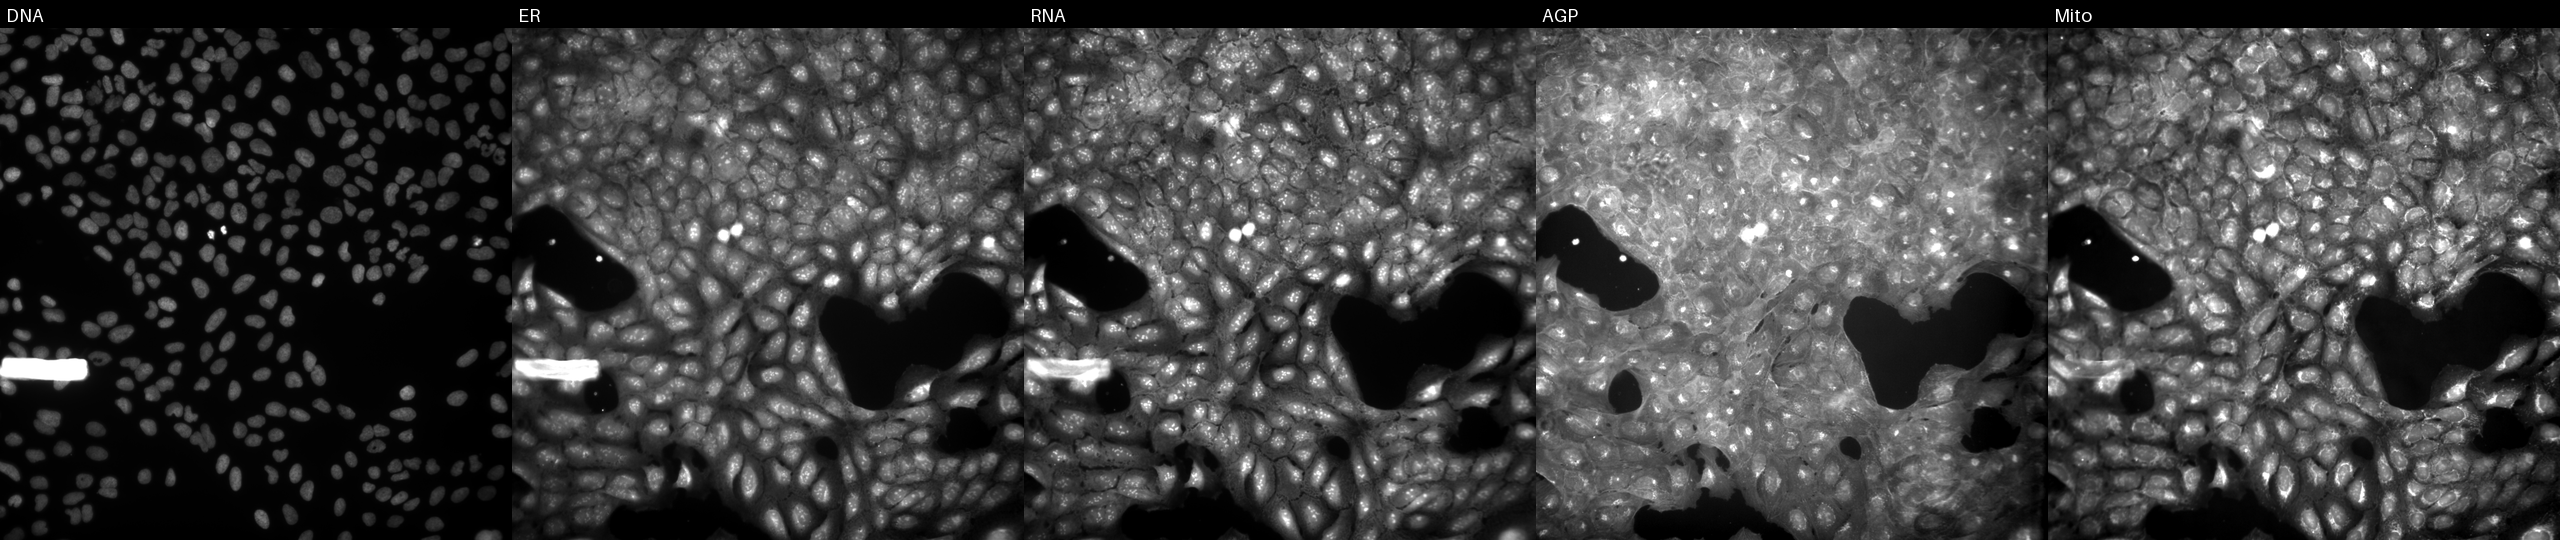
From left to right: DNA (nuclei); ER (endoplasmic reticulum); RNA (nucleoli and cytoplasmic RNA); AGP (actin cytoskeleton, Golgi, and plasma membrane); Mito (mitochondria). U2OS osteosarcoma cells perturbed with a small-molecule compound [SMILES: Cc1ccc(C(C)C)c(OCC(=O)NNC(=O)C(C(C)C)N2C(=O)c3ccccc3C2=O)c1] (JUMP id JCP2022_059457). Cell Painting assay, JUMP-CP dataset.